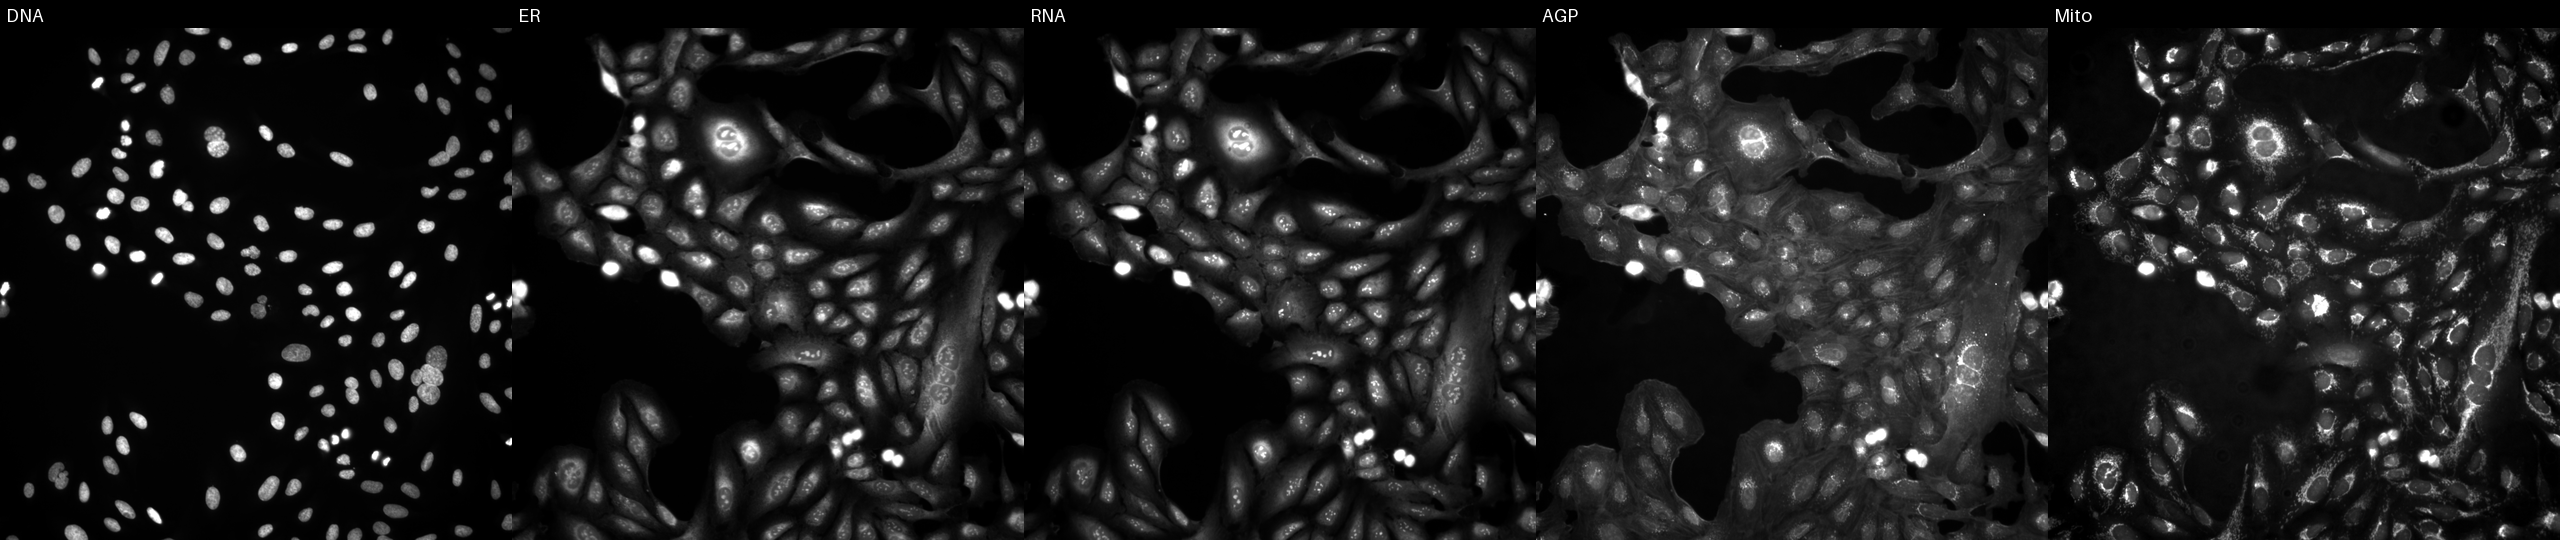
This image strip shows the five Cell Painting channels for a single field of U2OS cells in an empty control well (no perturbation) (JUMP id JCP2022_999999). From left to right: DNA, ER, RNA, AGP, and Mito.